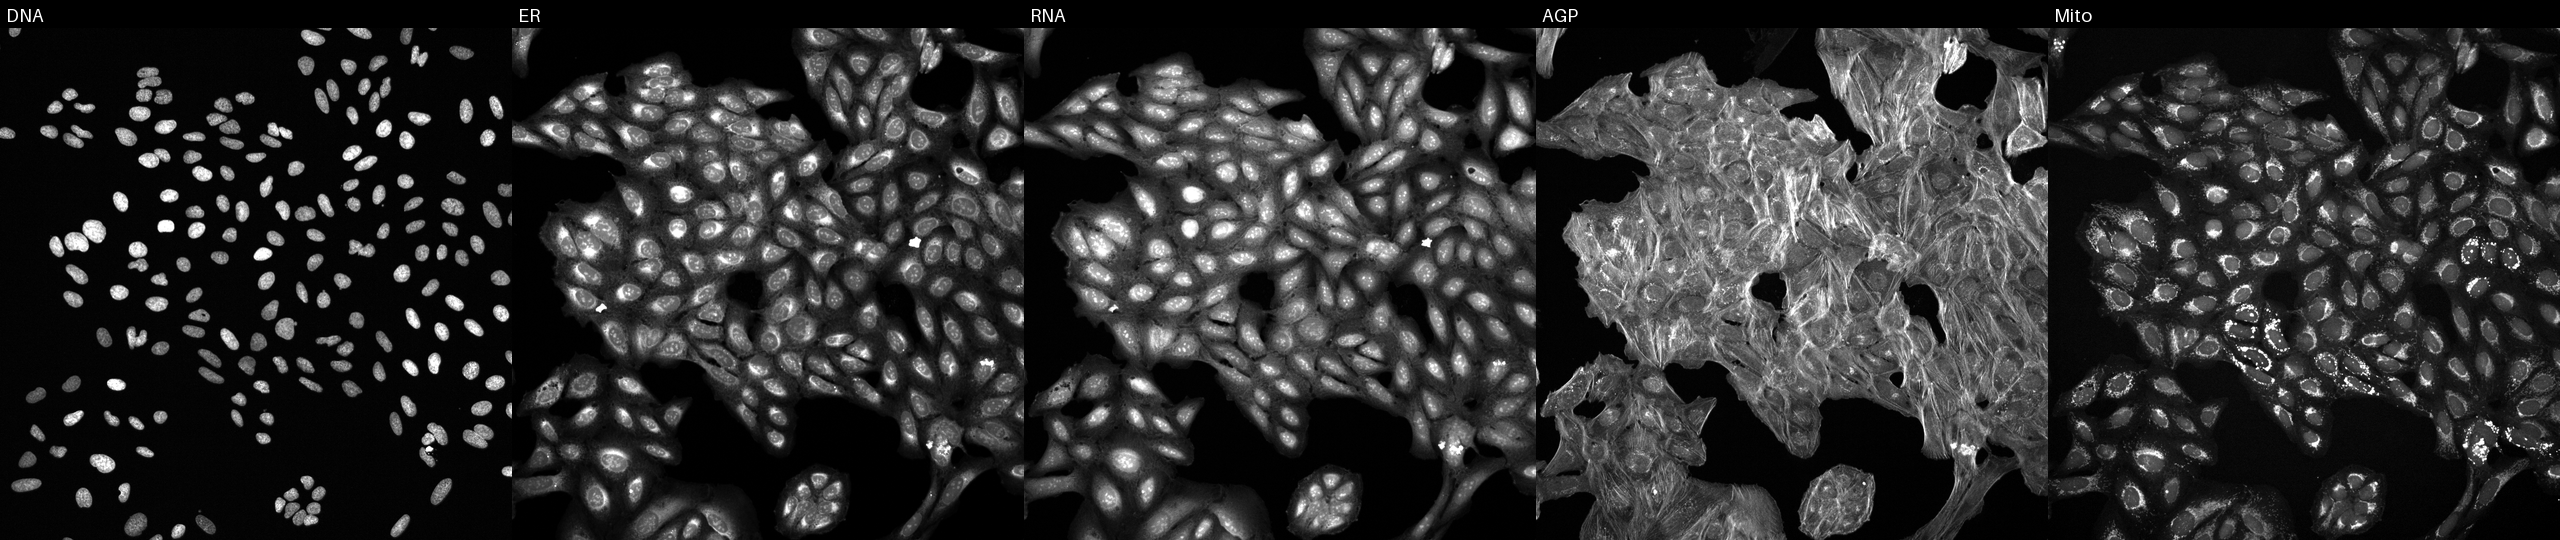
The five panels, left to right, show Hoechst 33342, concanavalin A, SYTO 14, phalloidin and WGA, MitoTracker. U2OS osteosarcoma cells perturbed with a small-molecule compound (InChIKey GMROZDPZEUVIGD-UHFFFAOYSA-N) (JUMP id JCP2022_026475). Cell Painting assay, JUMP-CP dataset. Source 6, plate 110000293093, well L11.